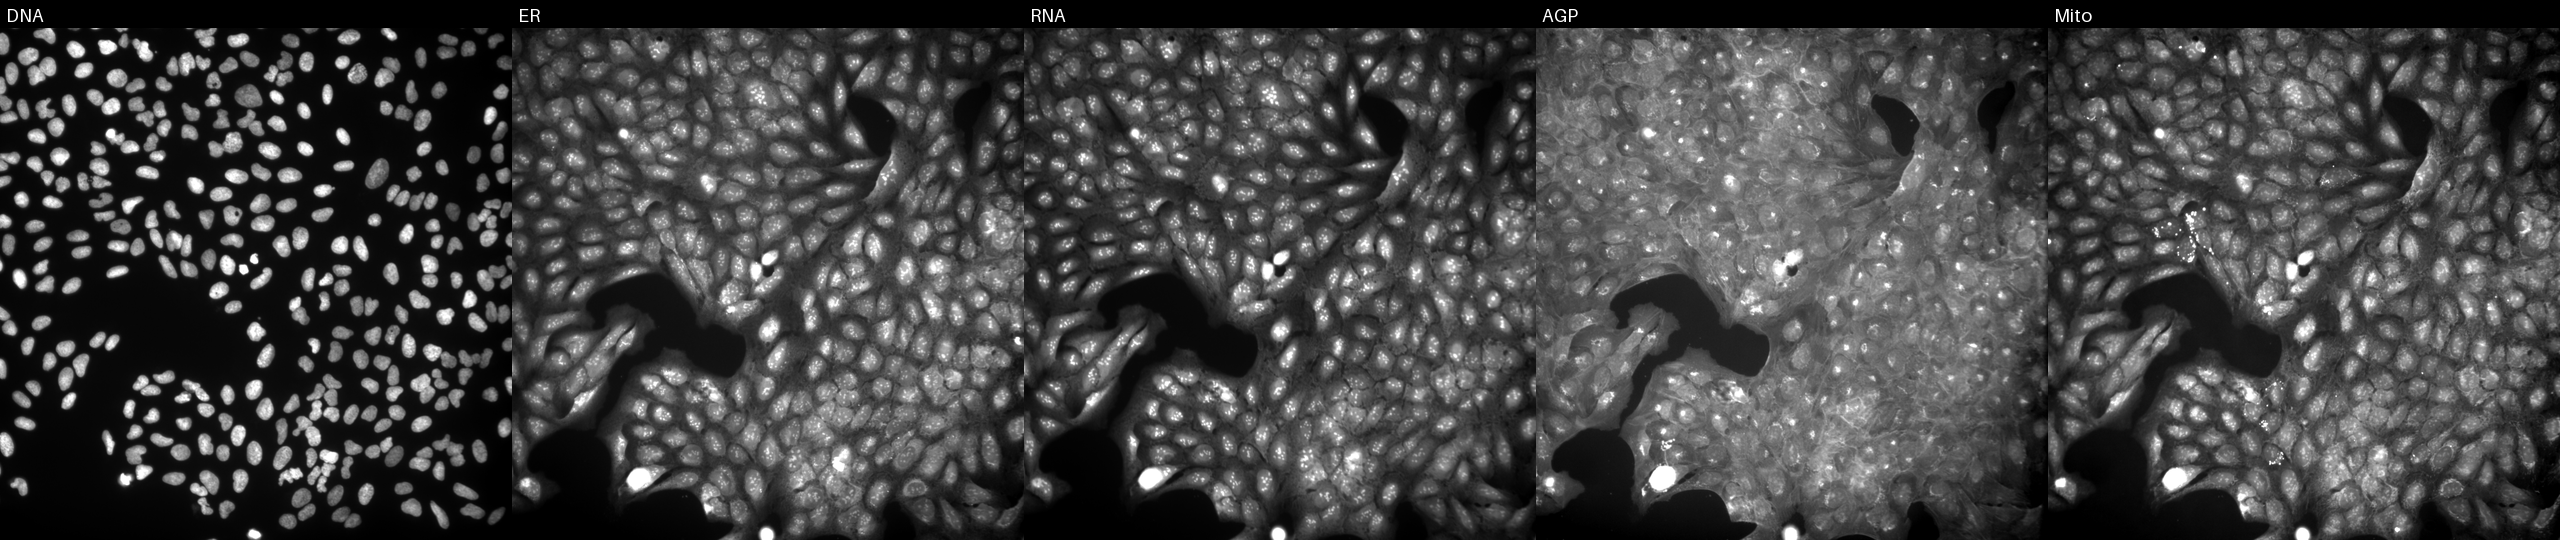
From left to right: Hoechst 33342, concanavalin A, SYTO 14, phalloidin and WGA, MitoTracker. U2OS osteosarcoma cells exposed to a small-molecule compound (InChIKey QARULBNZWNDVPO-UHFFFAOYSA-N). Cell Painting assay, JUMP-CP dataset. Source 9, plate GR00003382, well J40.